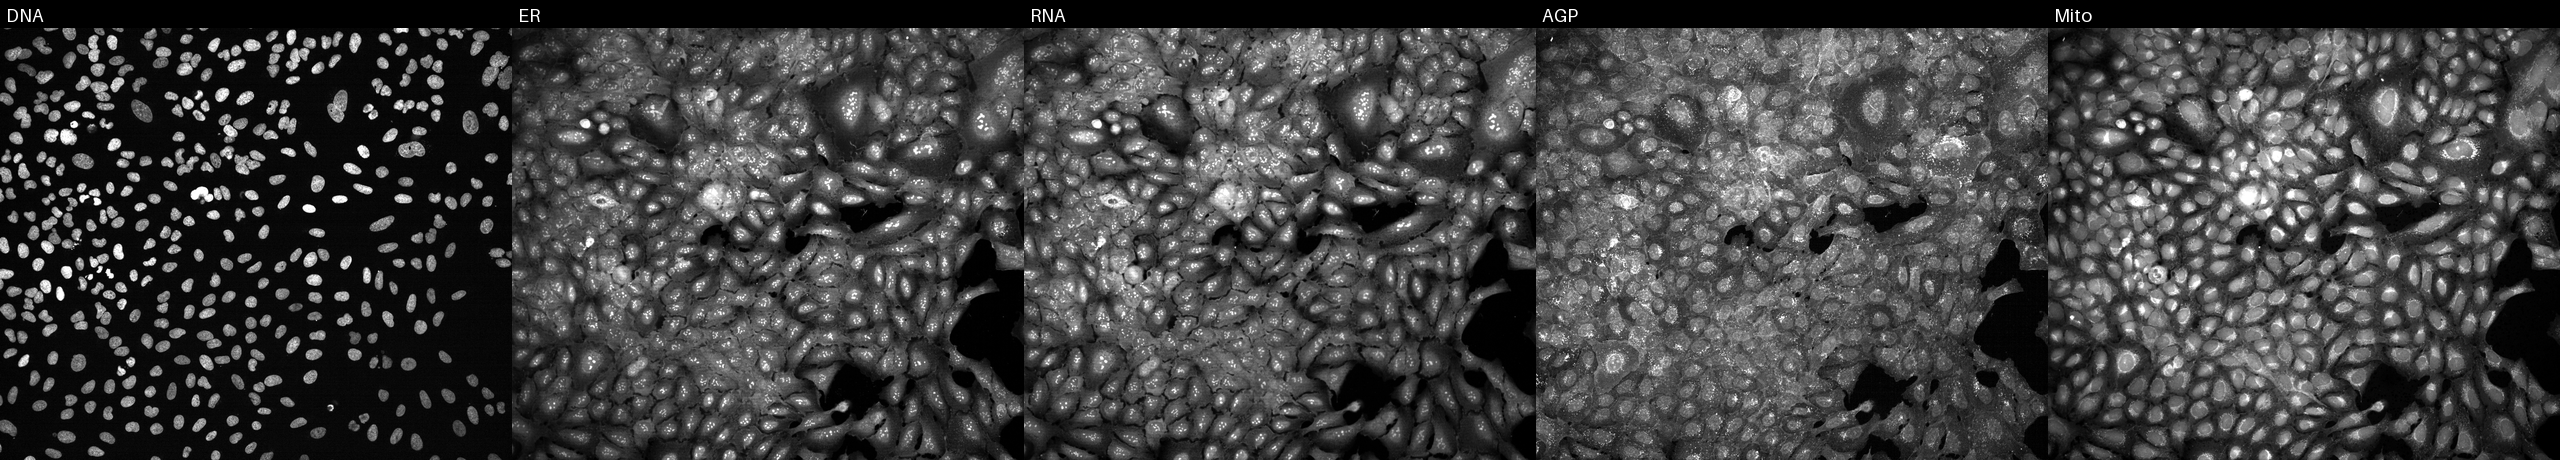
JUMP Cell Painting — CRISPR plate. U2OS cells CRISPR-edited to disrupt UGT1A7 (JUMP id JCP2022_807523). Channels (left→right): Hoechst 33342, concanavalin A, SYTO 14, phalloidin and WGA, MitoTracker. Source 13, plate CP-CC9-R1-02, well J14.